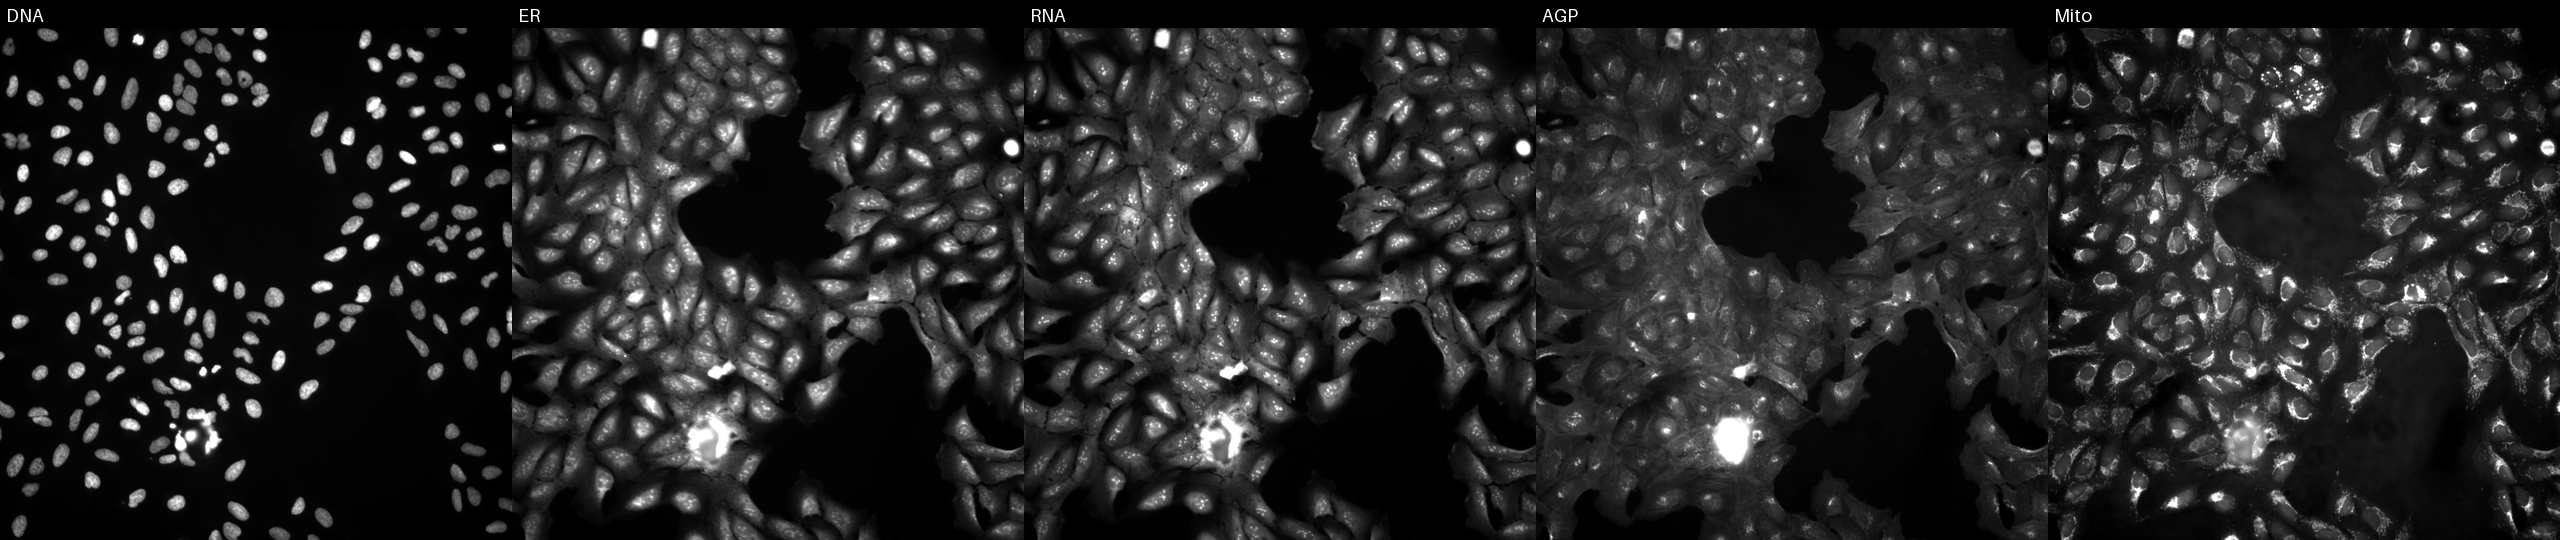
Channels (left→right): Hoechst 33342, concanavalin A, SYTO 14, phalloidin and WGA, MitoTracker. U2OS osteosarcoma cells untreated (empty-well control). Cell Painting assay, JUMP-CP dataset.